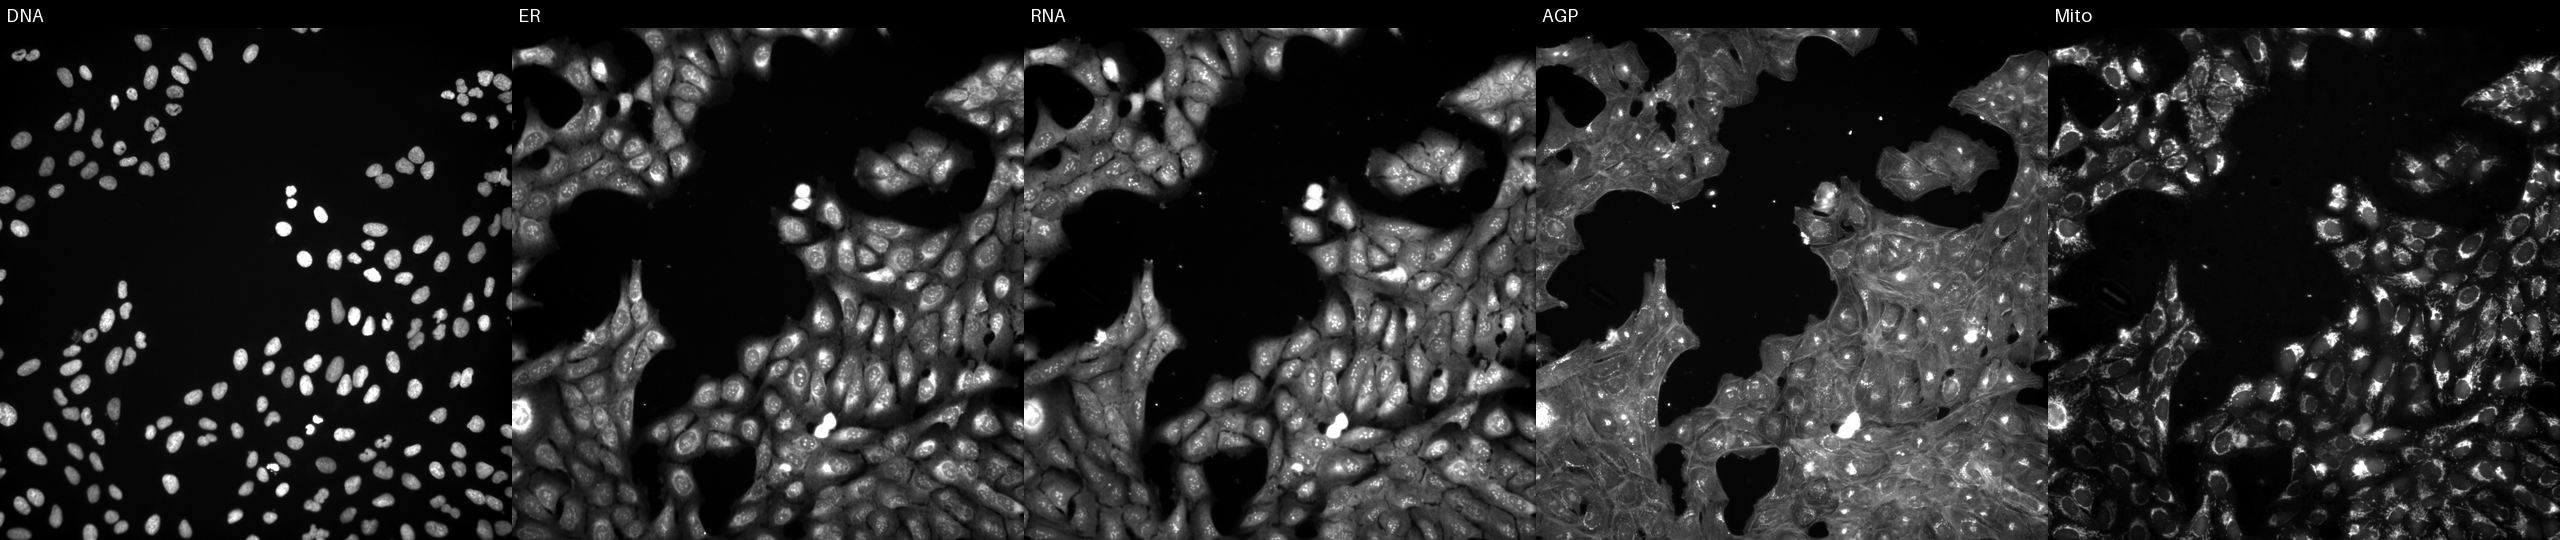
High-content fluorescence microscopy (Cell Painting). Cell line: U2OS. Perturbation: perturbed with a small-molecule compound (InChIKey MLIGNDCUSMINQT-UHFFFAOYSA-N) [SMILES: CN(C)C(=O)CCc1nc(=O)c2c3c(sc2[nH]1)CCCC3]. Panels show, left to right, DNA, ER, RNA, AGP, and Mito.